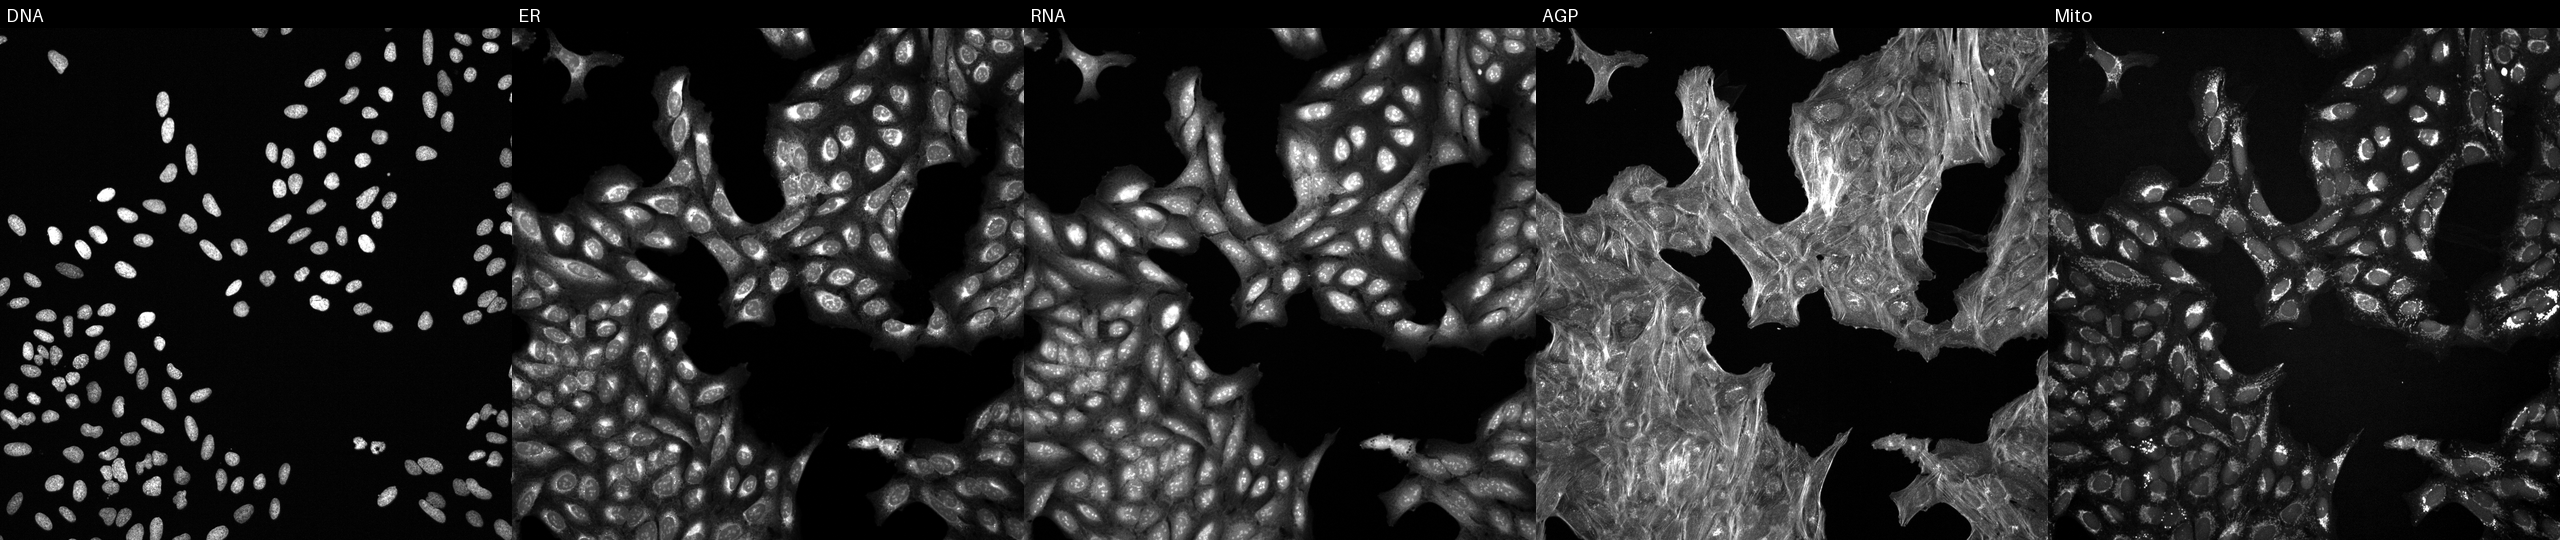
JUMP Cell Painting — TARGET2 plate. U2OS cells treated with a small-molecule compound (InChIKey LEVWYRKDKASIDU-UHFFFAOYSA-N) (JUMP id JCP2022_048971). The five panels, left to right, show DNA (nuclei); ER (endoplasmic reticulum); RNA (nucleoli and cytoplasmic RNA); AGP (actin cytoskeleton, Golgi, and plasma membrane); Mito (mitochondria). Source 6, plate 110000293081, well A18.